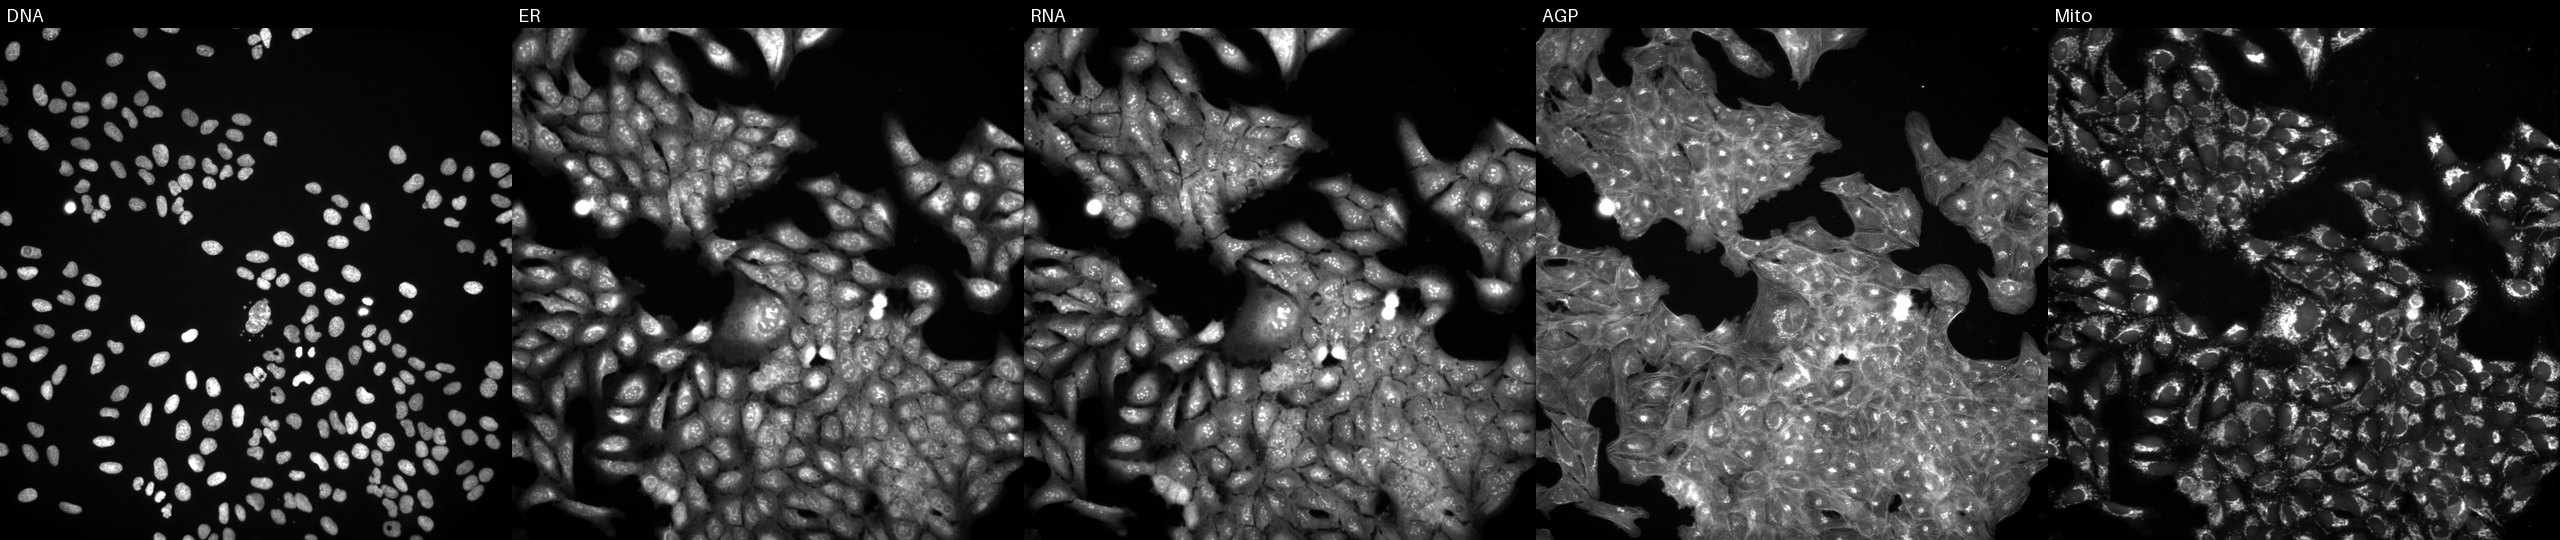
Five-channel Cell Painting image of U2OS cells exposed to a small-molecule compound (InChIKey RAHBGWKEPAQNFF-UHFFFAOYSA-N) (JUMP id JCP2022_077046). From left to right: Hoechst 33342, concanavalin A, SYTO 14, phalloidin and WGA, MitoTracker.